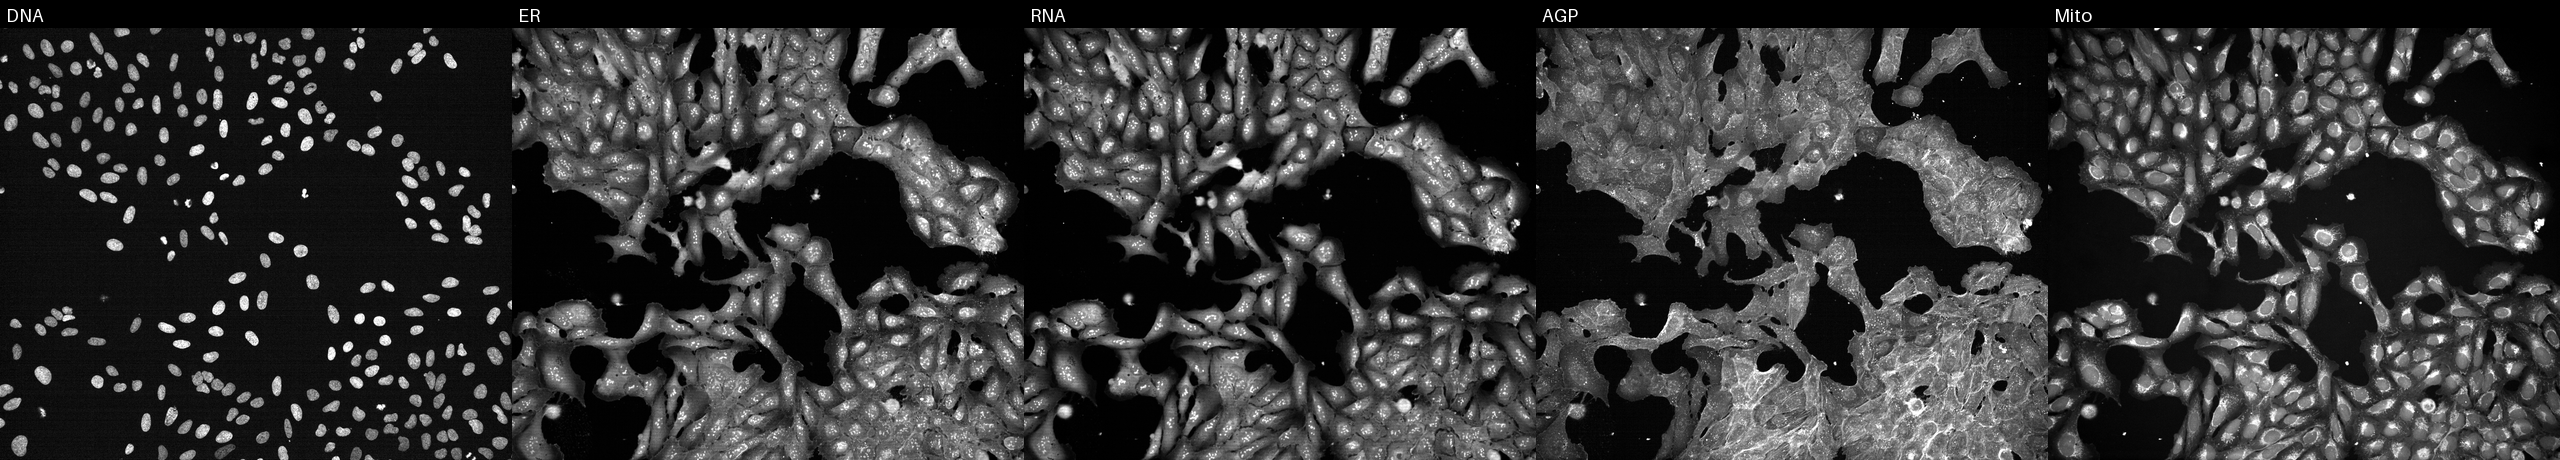
JUMP Cell Painting — TARGET2 plate. U2OS cells treated with DMSO vehicle only (negative control). The five panels, left to right, show Hoechst 33342, concanavalin A, SYTO 14, phalloidin and WGA, MitoTracker. Source 7, plate CP2-SC1-25, well B12.